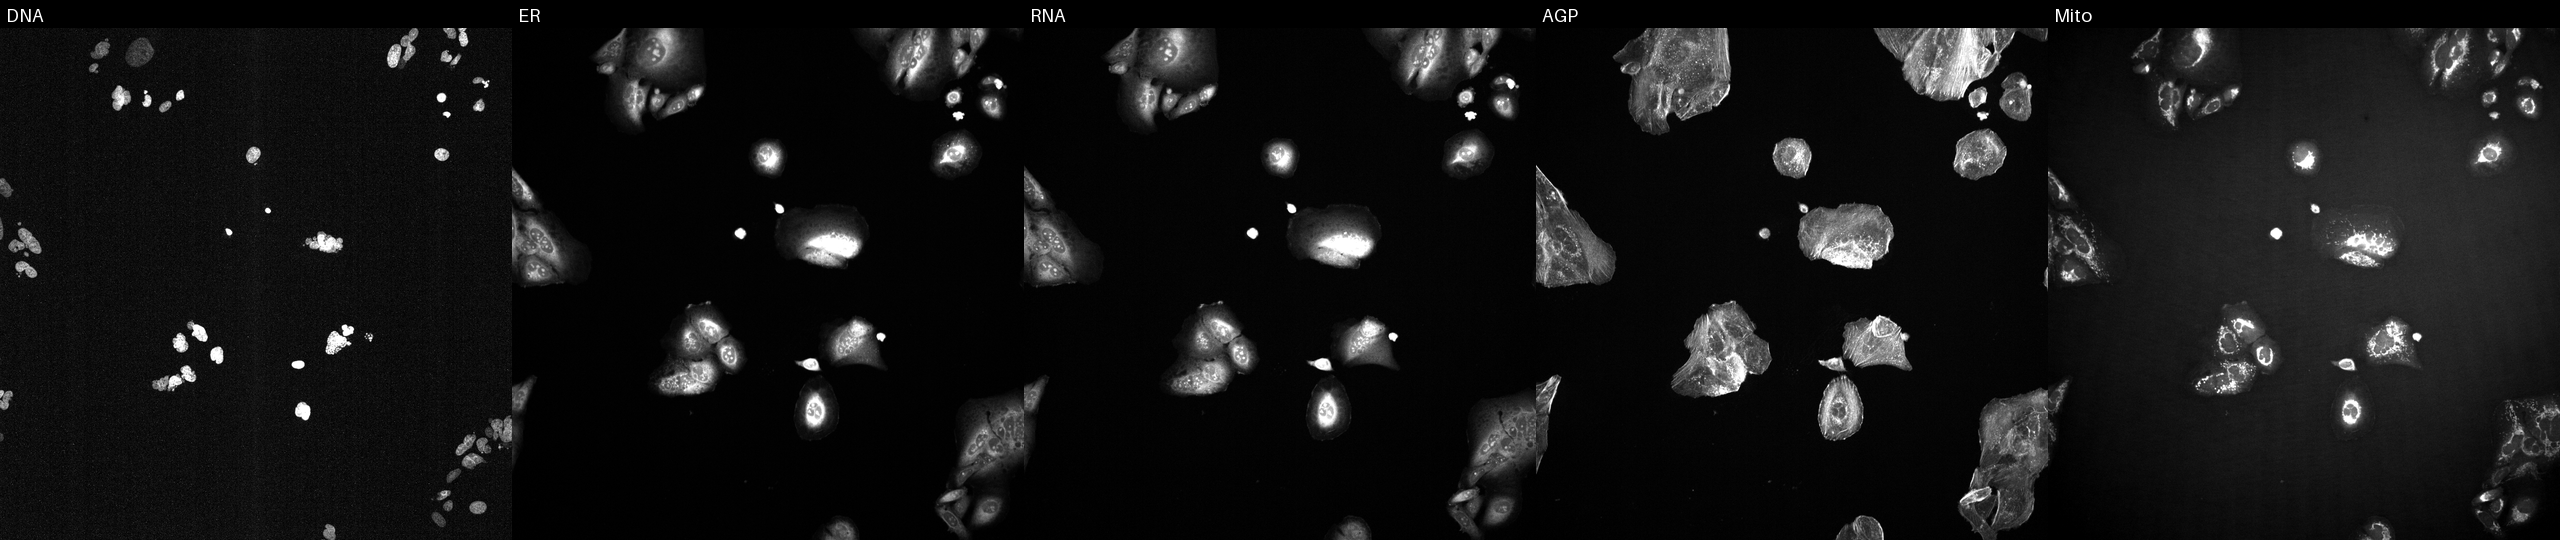
U2OS cells, Cell Painting assay, treated with a small-molecule compound (InChIKey XXRCUYVCPSWGCC-UHFFFAOYSA-N) (JUMP id JCP2022_106722). From left to right: DNA, ER, RNA, AGP, and Mito. Each panel is percentile-stretched 16-bit fluorescence.